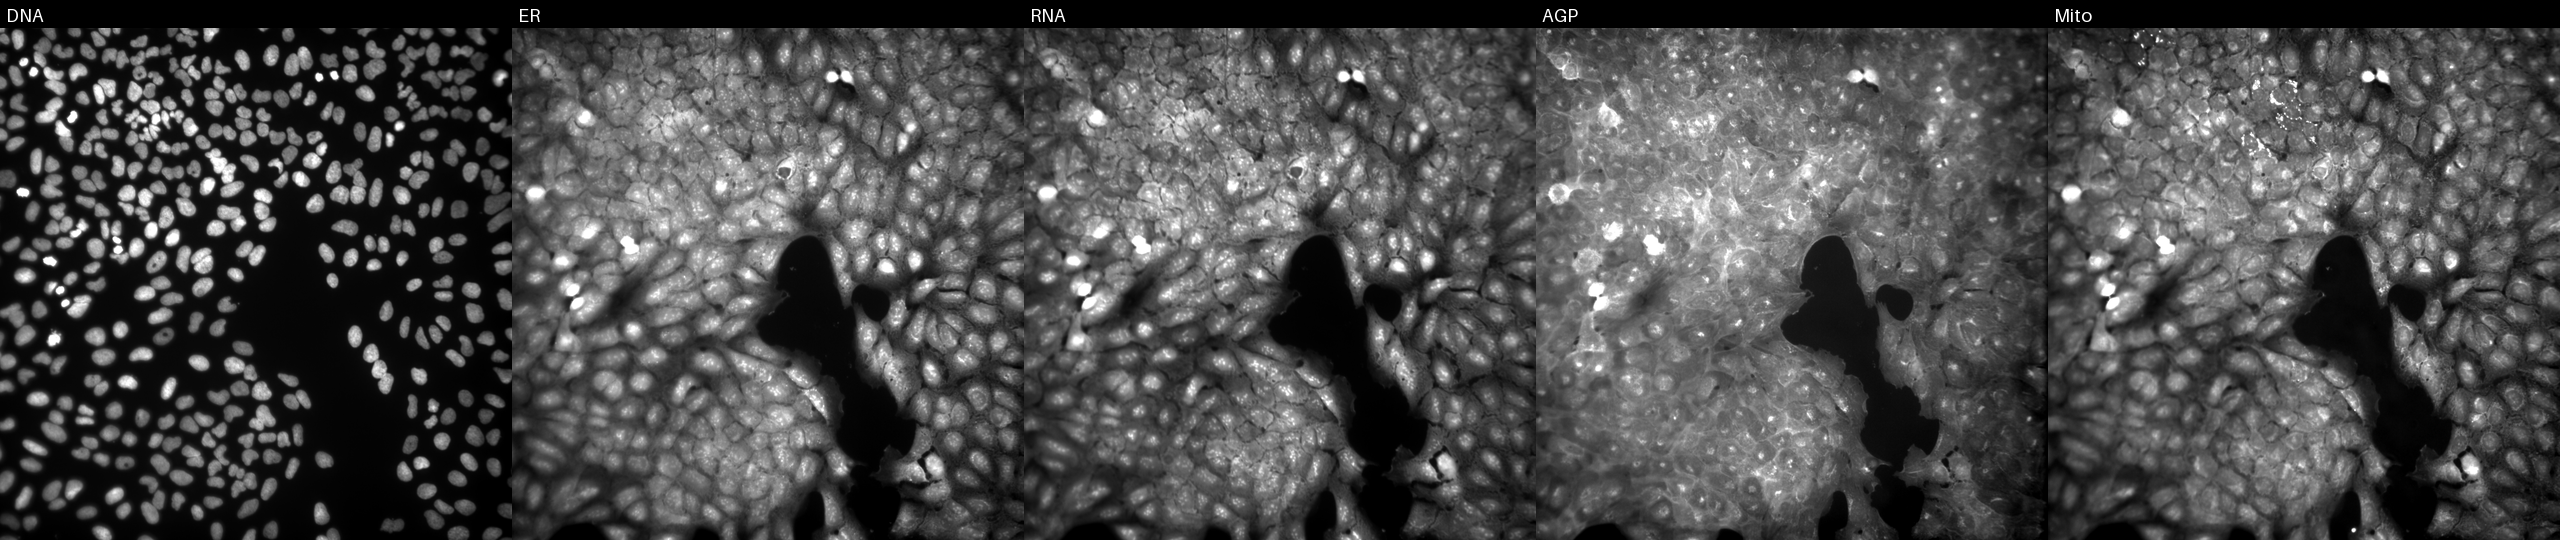
Channels (left→right): DNA, ER, RNA, AGP, and Mito. U2OS osteosarcoma cells treated with DMSO vehicle only (negative control) (JUMP id JCP2022_033924). Cell Painting assay, JUMP-CP dataset.